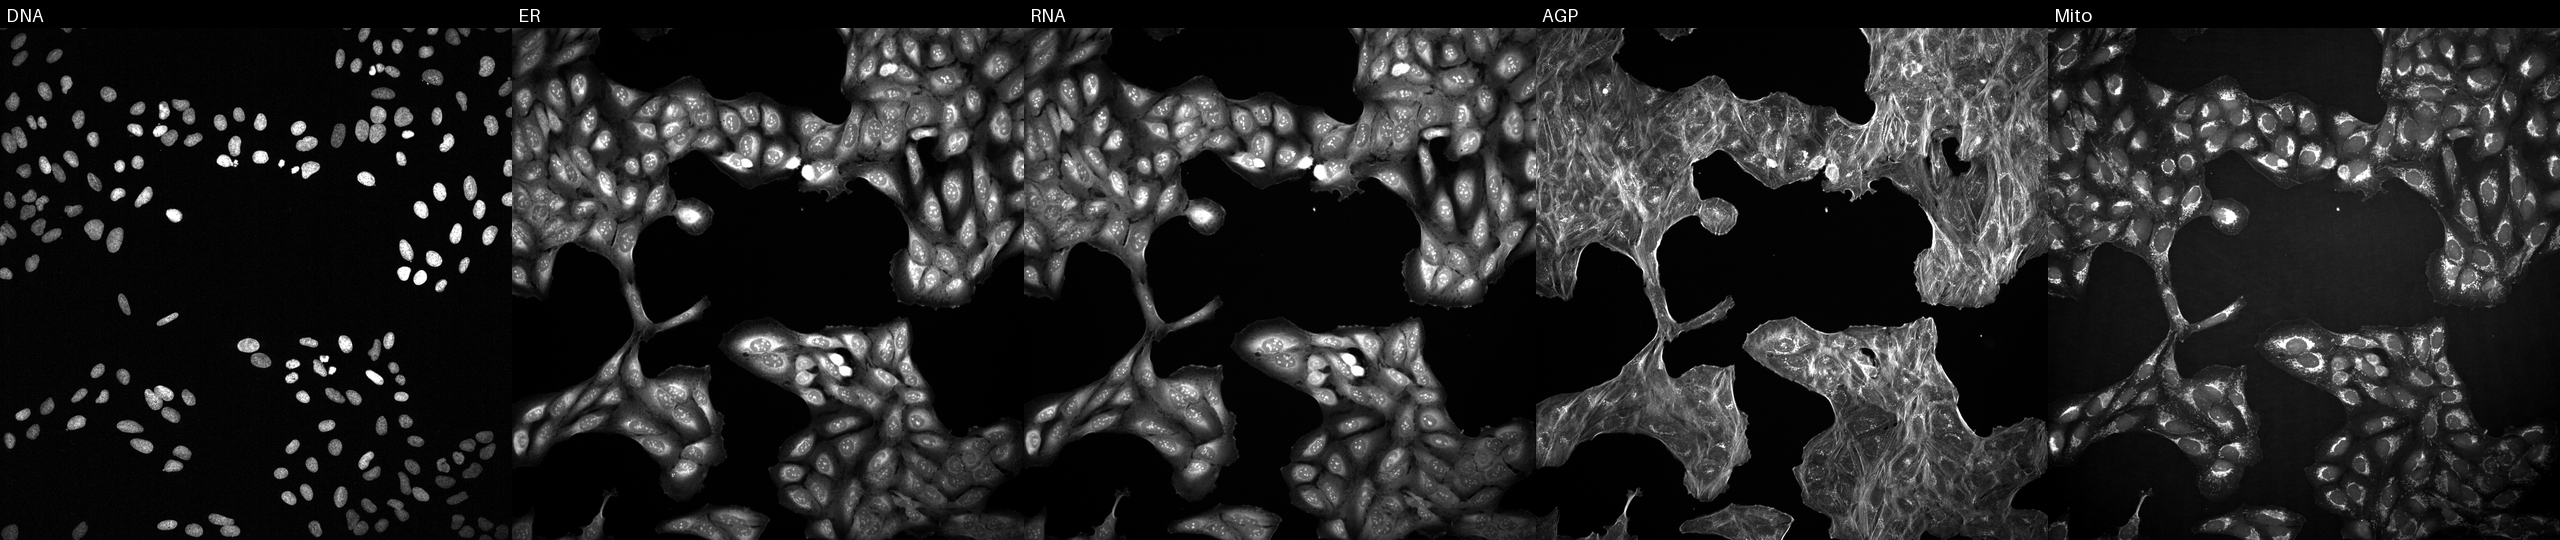
JUMP Cell Painting — COMPOUND plate. U2OS cells with an unidentified perturbation (not annotated in JUMP metadata). From left to right: Hoechst 33342, concanavalin A, SYTO 14, phalloidin and WGA, MitoTracker. Source 2, plate 1053601756, well H22.